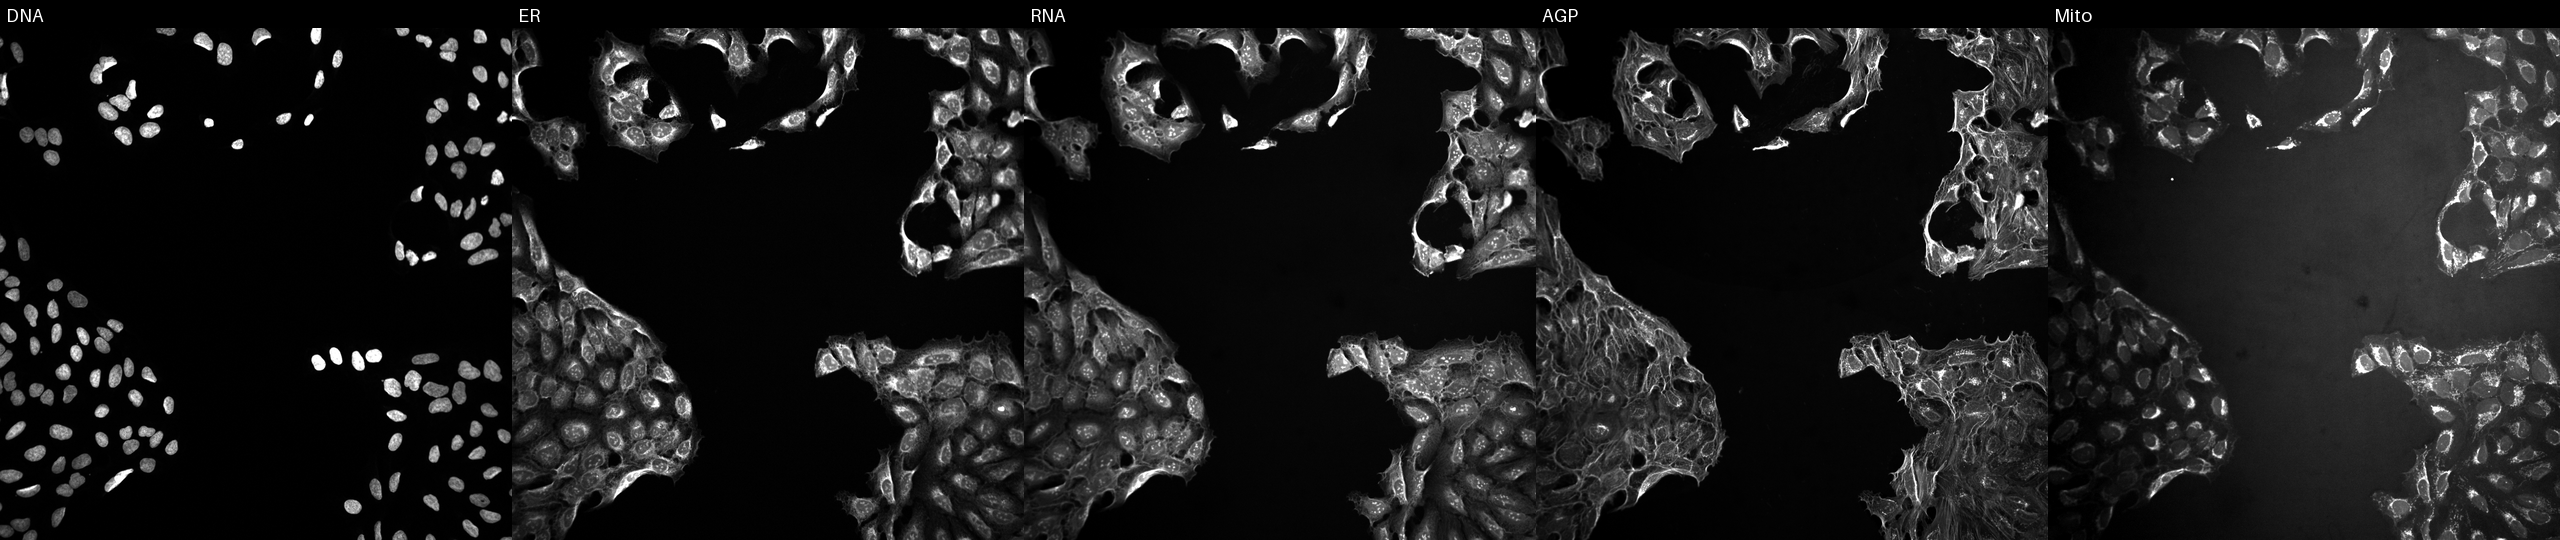
JUMP Cell Painting — COMPOUND plate. U2OS cells in an empty control well (no perturbation). From left to right: DNA (nuclei); ER (endoplasmic reticulum); RNA (nucleoli and cytoplasmic RNA); AGP (actin cytoskeleton, Golgi, and plasma membrane); Mito (mitochondria). Source 10, plate Dest210531-152324, well N22.